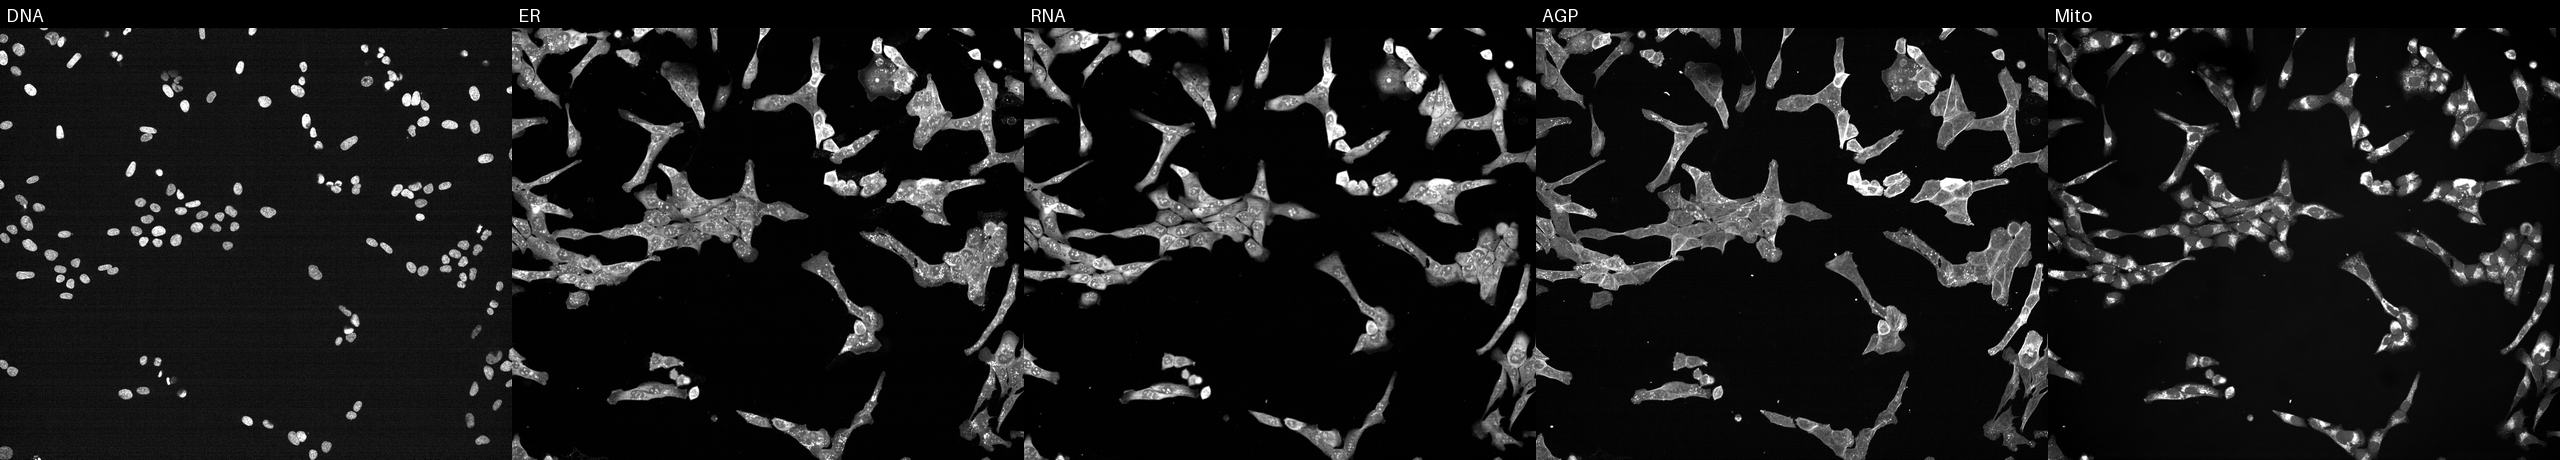
This image strip shows the five Cell Painting channels for a single field of U2OS cells perturbed with a small-molecule compound (InChIKey JVCWPUFNLFSKFS-UHFFFAOYSA-N) [SMILES: CCN1C(C)(C)CC(Oc2ccc(C(=O)Nc3ccc(NC(=O)N=c4cc(C(C)(C)C)o[nH]4)cc3)nc2)CC1(C)C] (JUMP id JCP2022_042332). Channels (left→right): DNA (nuclei); ER (endoplasmic reticulum); RNA (nucleoli and cytoplasmic RNA); AGP (actin cytoskeleton, Golgi, and plasma membrane); Mito (mitochondria). Source 7, plate CP3-SC1-25, well C10.